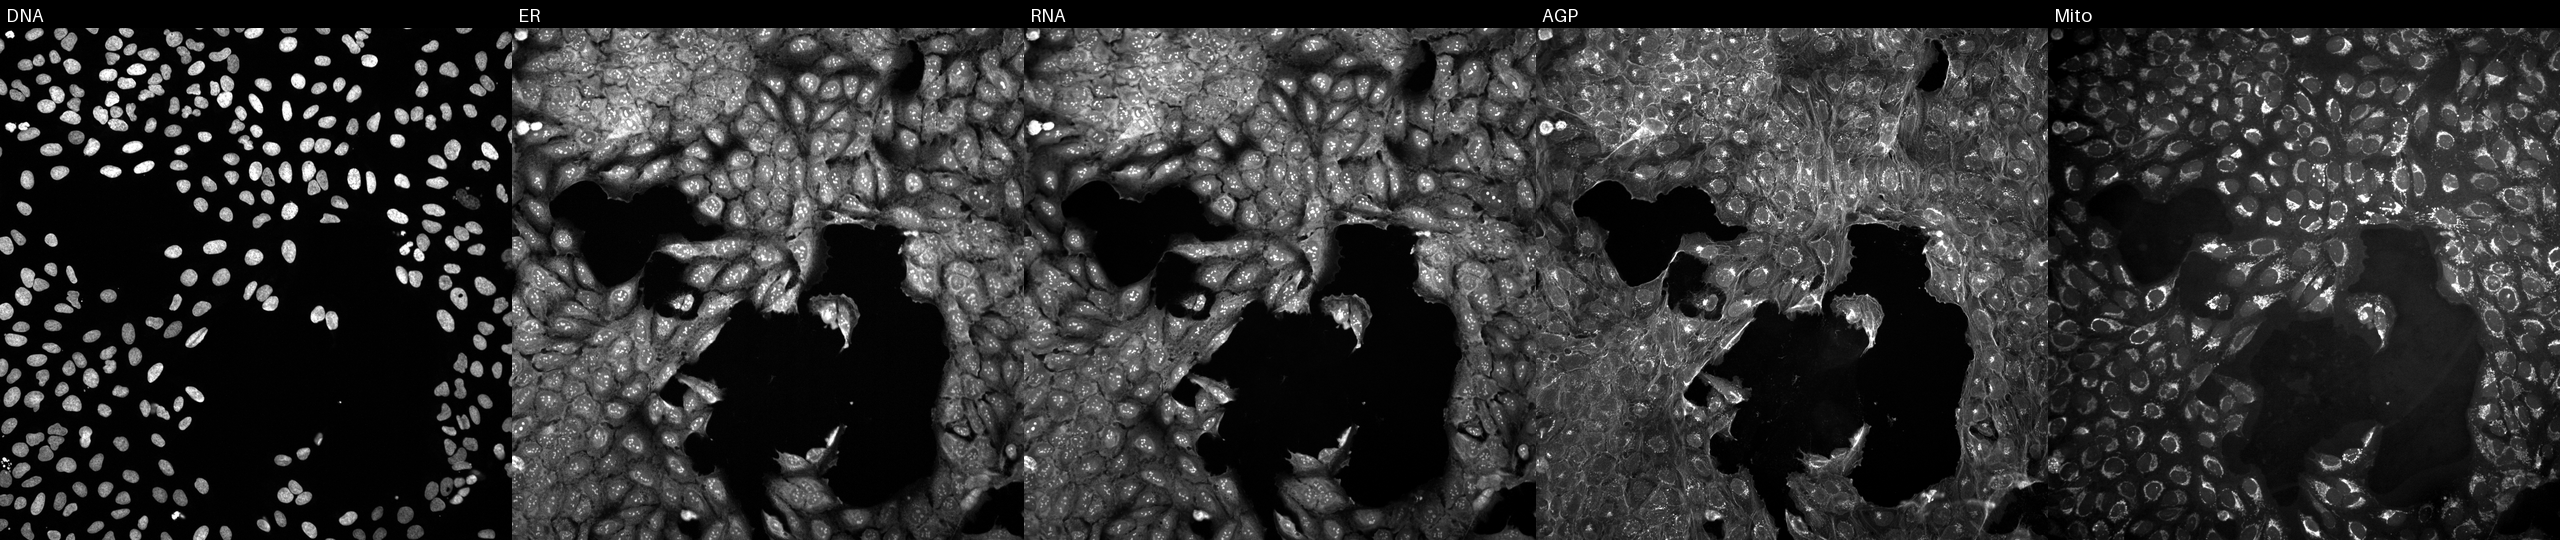
This image strip shows the five Cell Painting channels for a single field of U2OS cells in an empty control well (no perturbation). From left to right: Hoechst 33342, concanavalin A, SYTO 14, phalloidin and WGA, MitoTracker. Source 10, plate Dest210531-152149, well O08.